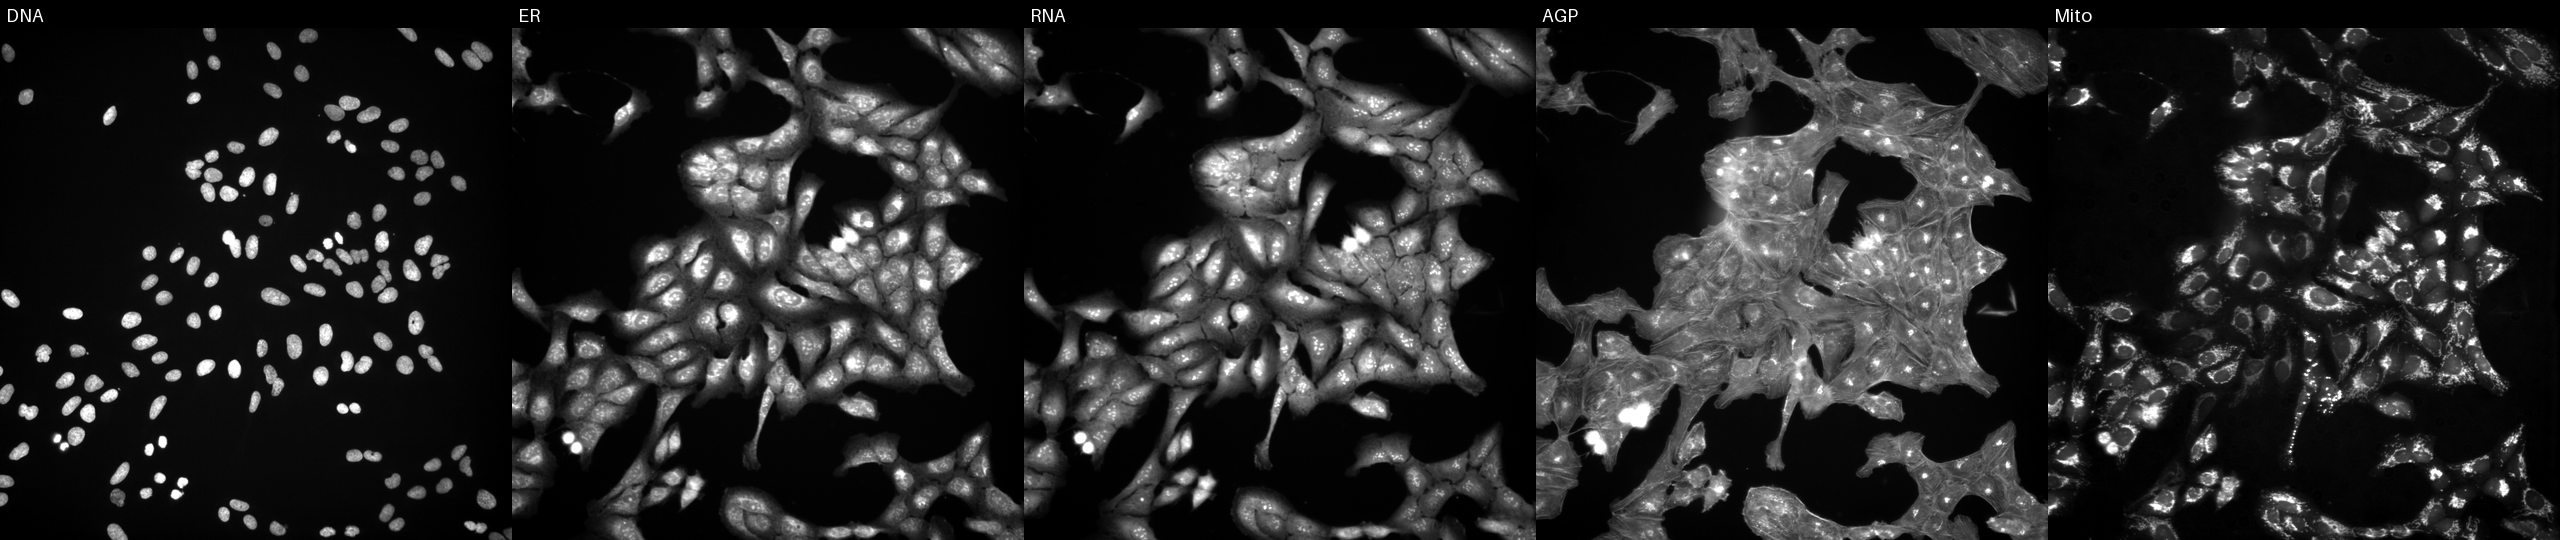
From left to right: DNA, ER, RNA, AGP, and Mito. U2OS osteosarcoma cells treated with a small-molecule compound (JUMP id JCP2022_107658). Cell Painting assay, JUMP-CP dataset. Source 3, plate JCPQC051, well M07.